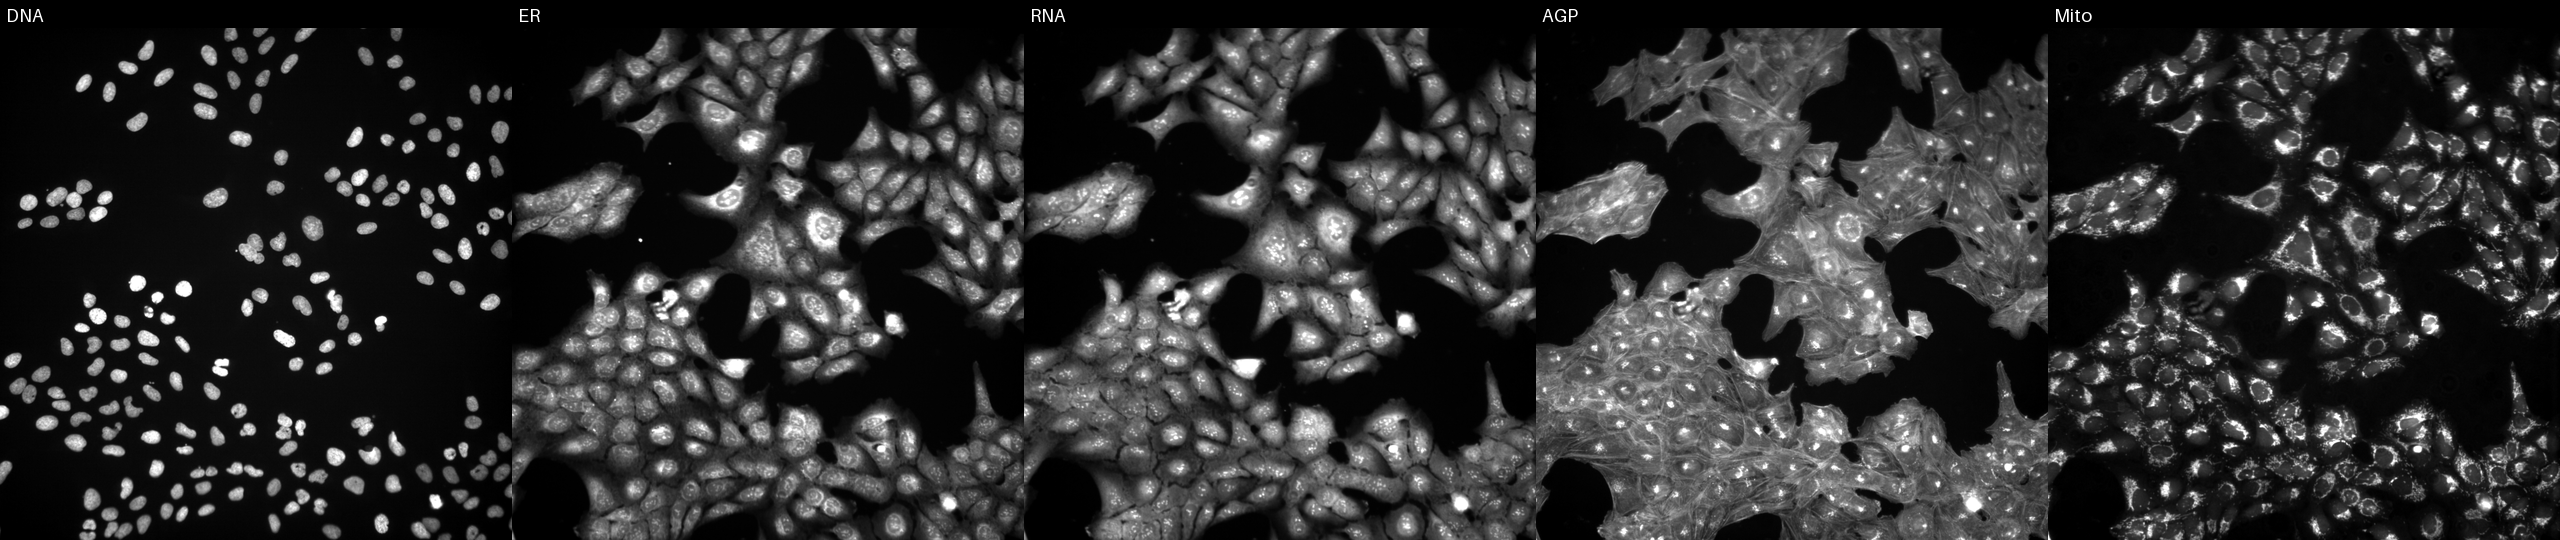
Five-channel Cell Painting image of U2OS cells exposed to a small-molecule compound (InChIKey QUGDTMONBLMLLD-UHFFFAOYSA-N) [SMILES: CCOc1nc2c(=N)[nH]cnc2n1CC]. The five panels, left to right, show Hoechst 33342, concanavalin A, SYTO 14, phalloidin and WGA, MitoTracker. Source 3, plate JCPQC051, well P17.